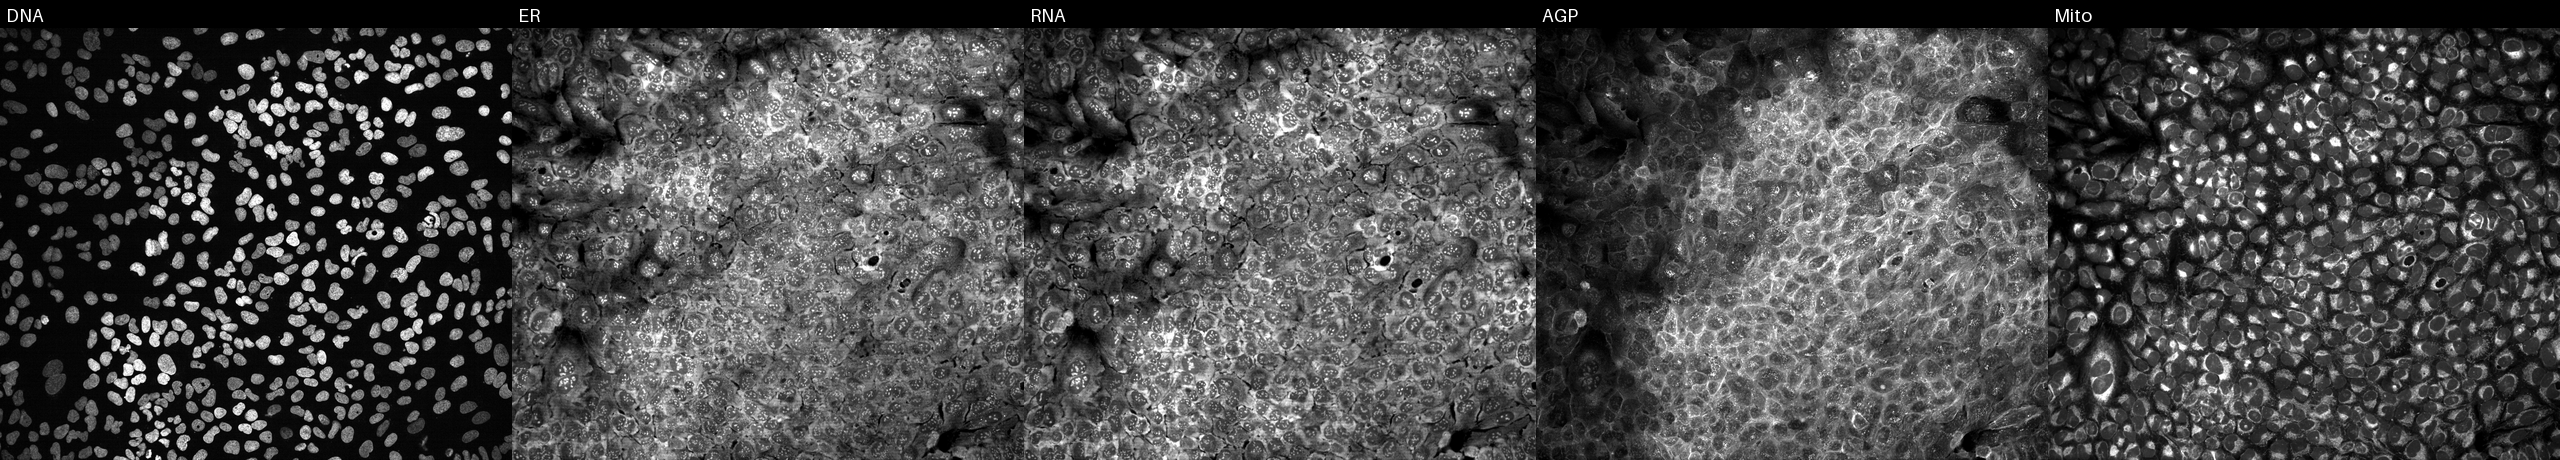
High-content fluorescence microscopy (Cell Painting). Cell line: U2OS. Perturbation: following CRISPR knockout of DPEP3 (JUMP id JCP2022_801892). The five panels, left to right, show DNA (nuclei); ER (endoplasmic reticulum); RNA (nucleoli and cytoplasmic RNA); AGP (actin cytoskeleton, Golgi, and plasma membrane); Mito (mitochondria).